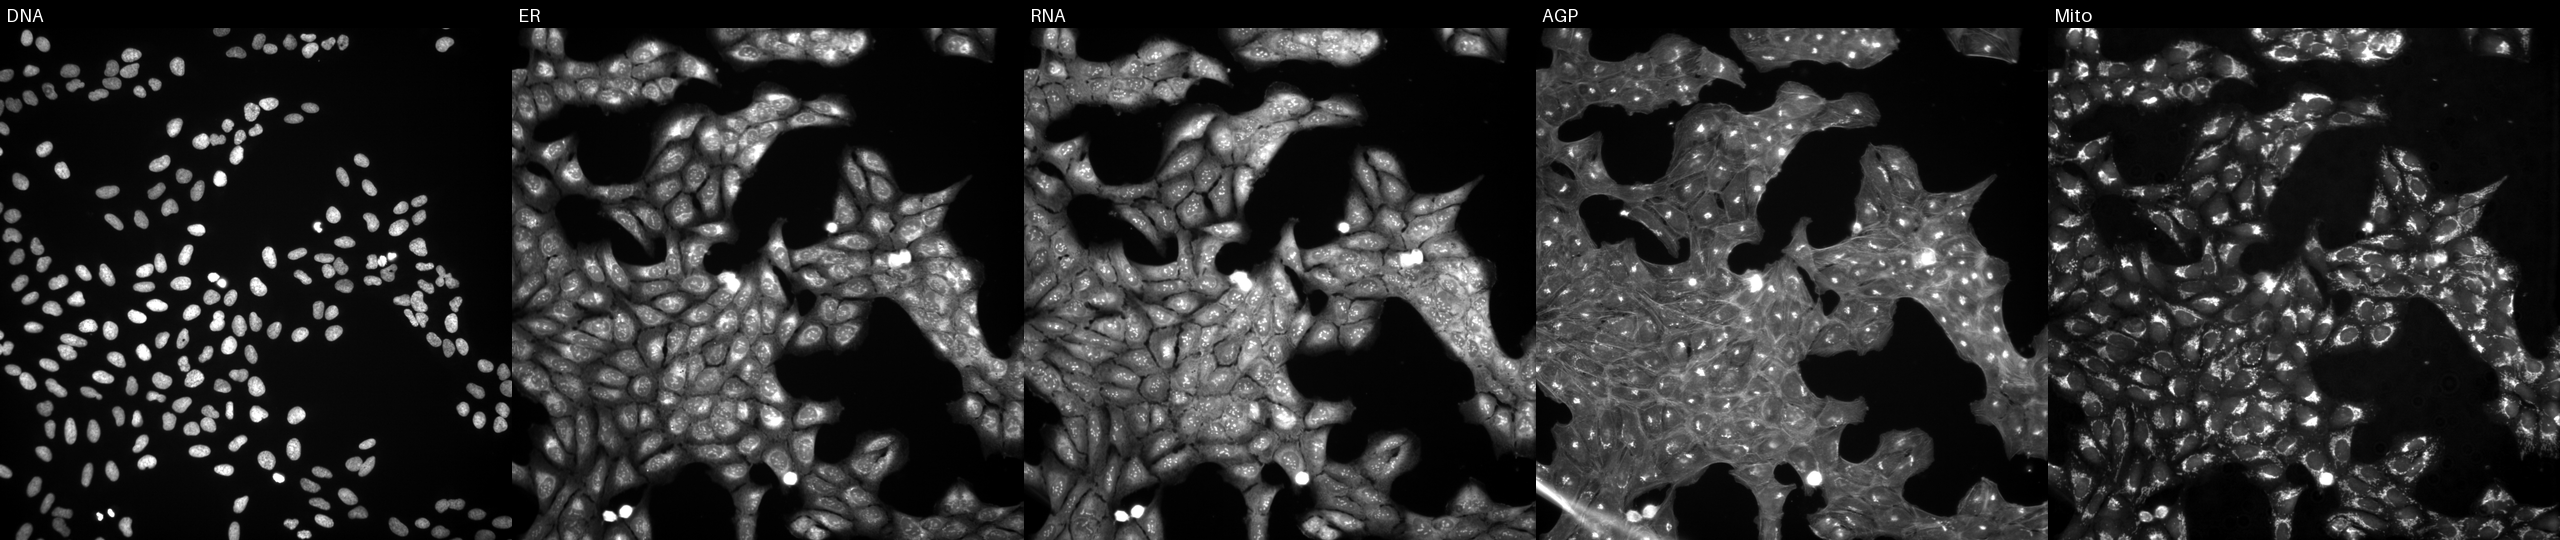
High-content fluorescence microscopy (Cell Painting). Cell line: U2OS. Perturbation: exposed to a small-molecule compound (InChIKey IYAYHZZWYNXHEQ-UHFFFAOYSA-N) [SMILES: O=C(Nc1cccc(Br)c1)c1cccc(S(=O)(=O)N2CCCCCC2)c1]. Panels show, left to right, Hoechst 33342, concanavalin A, SYTO 14, phalloidin and WGA, MitoTracker.